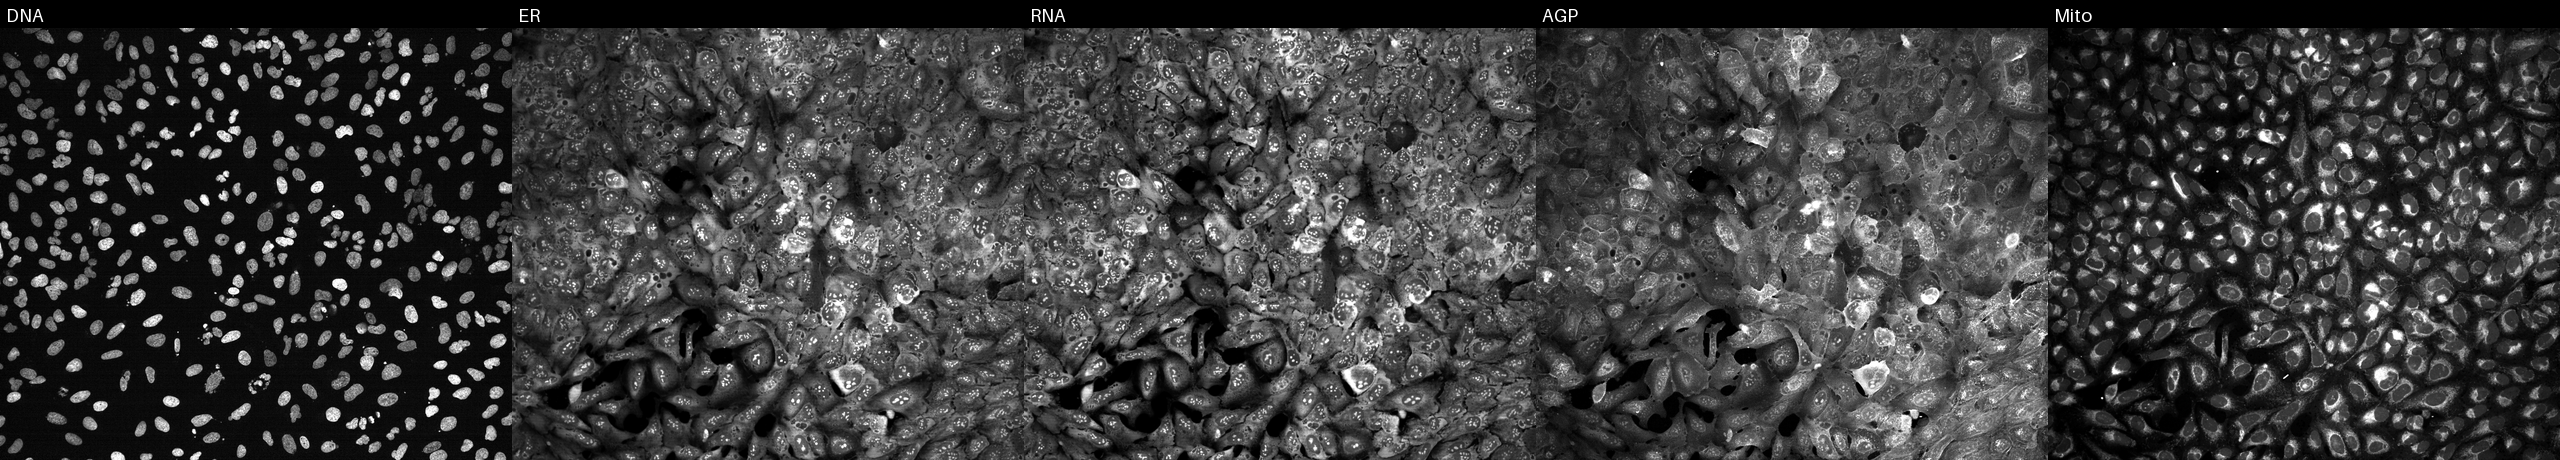
U2OS cells, Cell Painting assay, with PPWD1 knocked out by CRISPR (JUMP id JCP2022_805482). The five panels, left to right, show Hoechst 33342, concanavalin A, SYTO 14, phalloidin and WGA, MitoTracker. Each panel is percentile-stretched 16-bit fluorescence. Source 13, plate CP-CC9-R4-04, well C22.